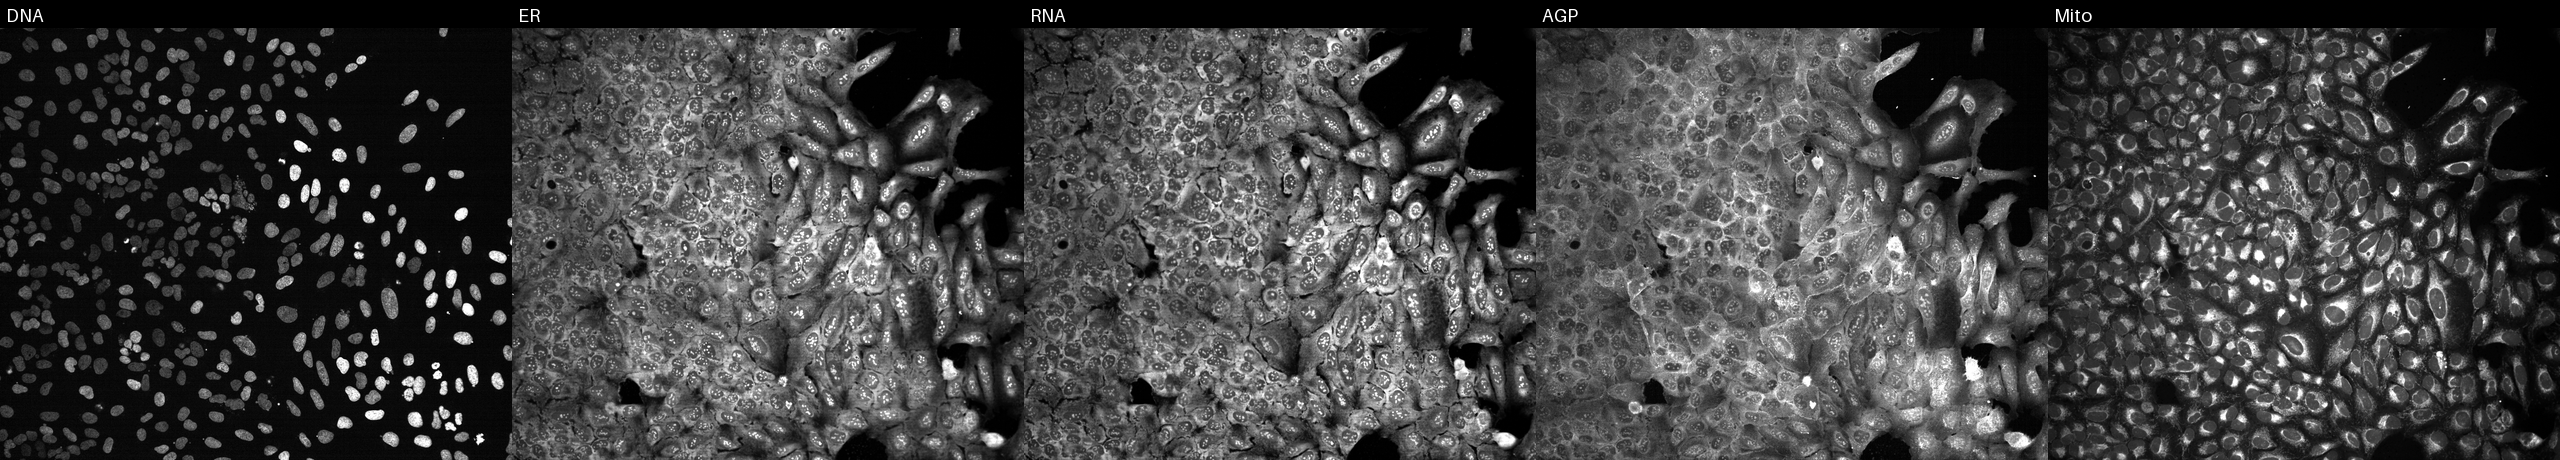
JUMP Cell Painting — CRISPR plate. U2OS cells with DHRS1 knocked out by CRISPR. Channels (left→right): Hoechst 33342, concanavalin A, SYTO 14, phalloidin and WGA, MitoTracker.